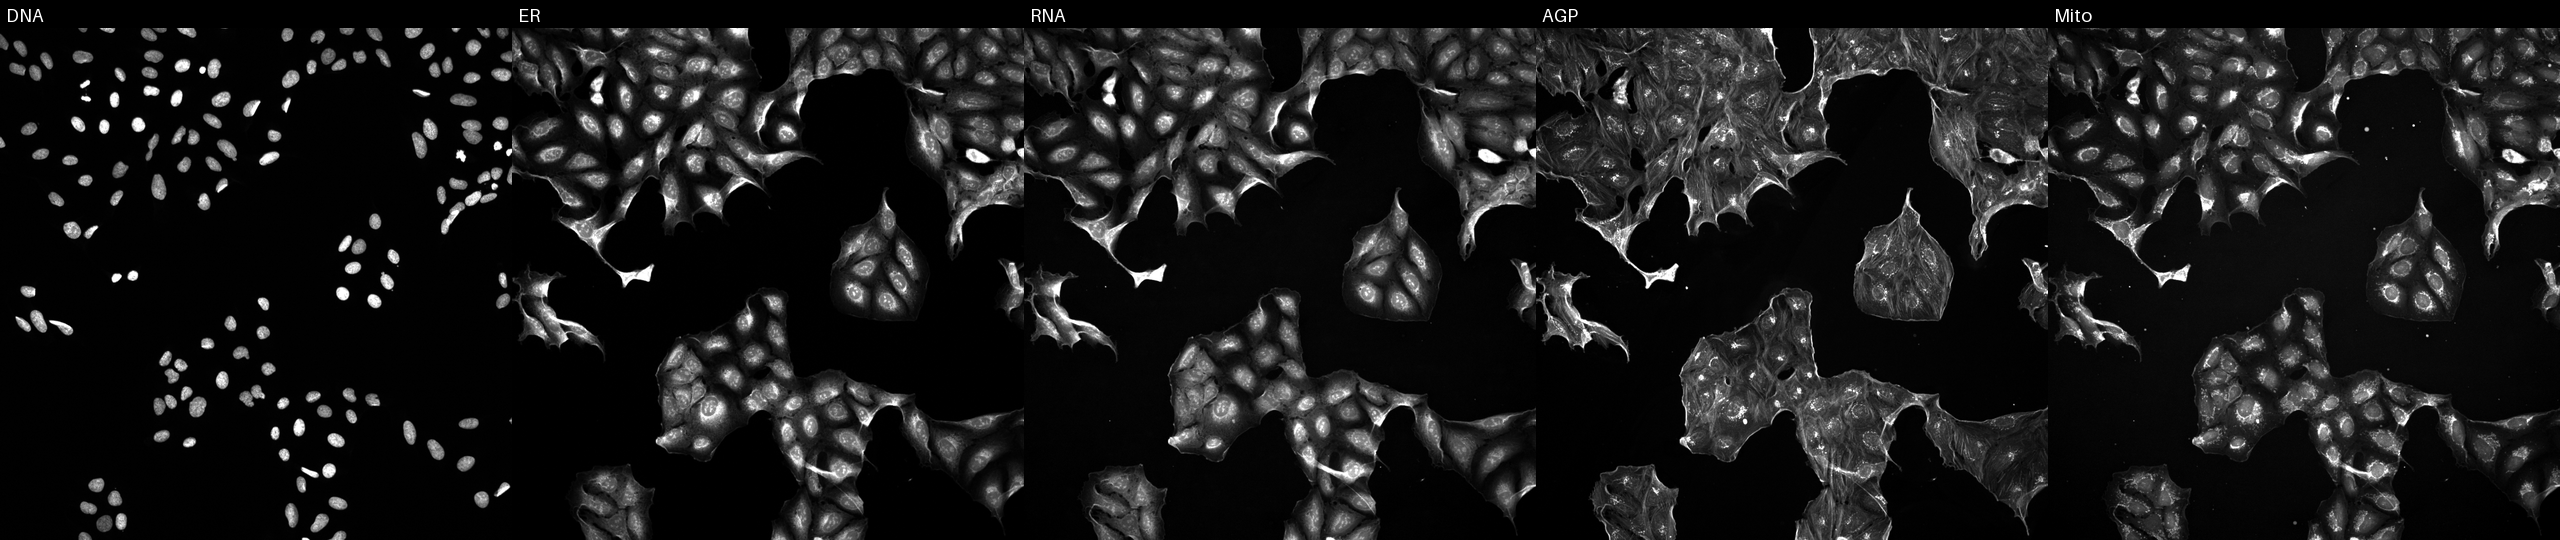
JUMP Cell Painting — TARGET2 plate. U2OS cells treated with a small-molecule compound (InChIKey CDJNNOJINJAXPV-UHFFFAOYSA-N) (JUMP id JCP2022_010382). Channels (left→right): DNA (nuclei); ER (endoplasmic reticulum); RNA (nucleoli and cytoplasmic RNA); AGP (actin cytoskeleton, Golgi, and plasma membrane); Mito (mitochondria).